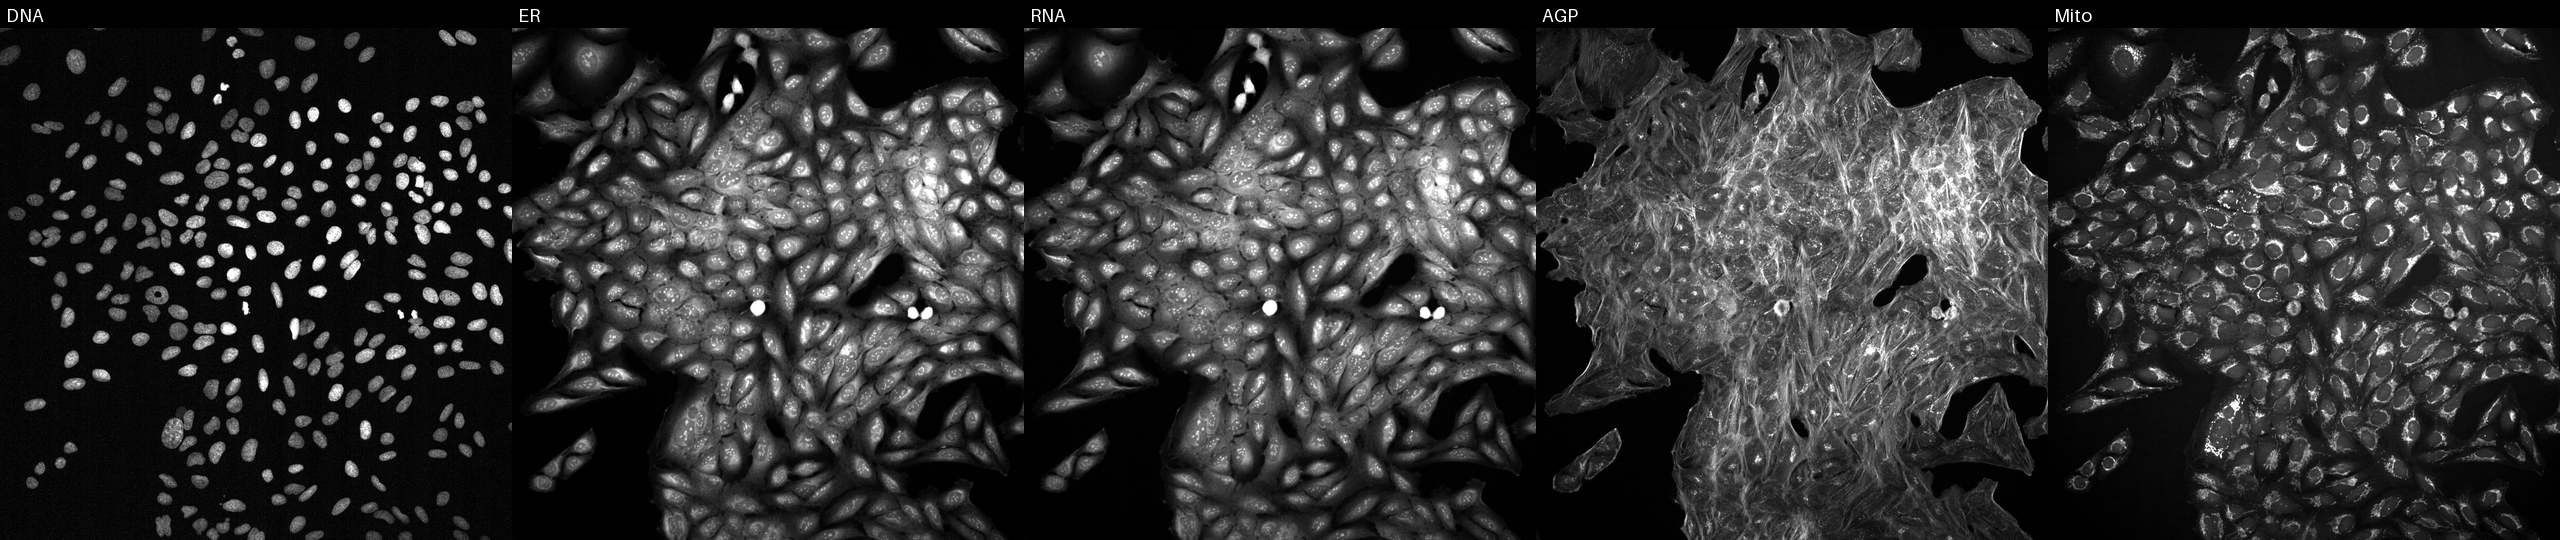
Five-channel Cell Painting image of U2OS cells perturbed with a small-molecule compound [SMILES: CCCCCCCN(CC)CCCC(O)c1ccc(NS(C)(=O)=O)cc1] (JUMP id JCP2022_002206). Panels show, left to right, DNA (nuclei); ER (endoplasmic reticulum); RNA (nucleoli and cytoplasmic RNA); AGP (actin cytoskeleton, Golgi, and plasma membrane); Mito (mitochondria).